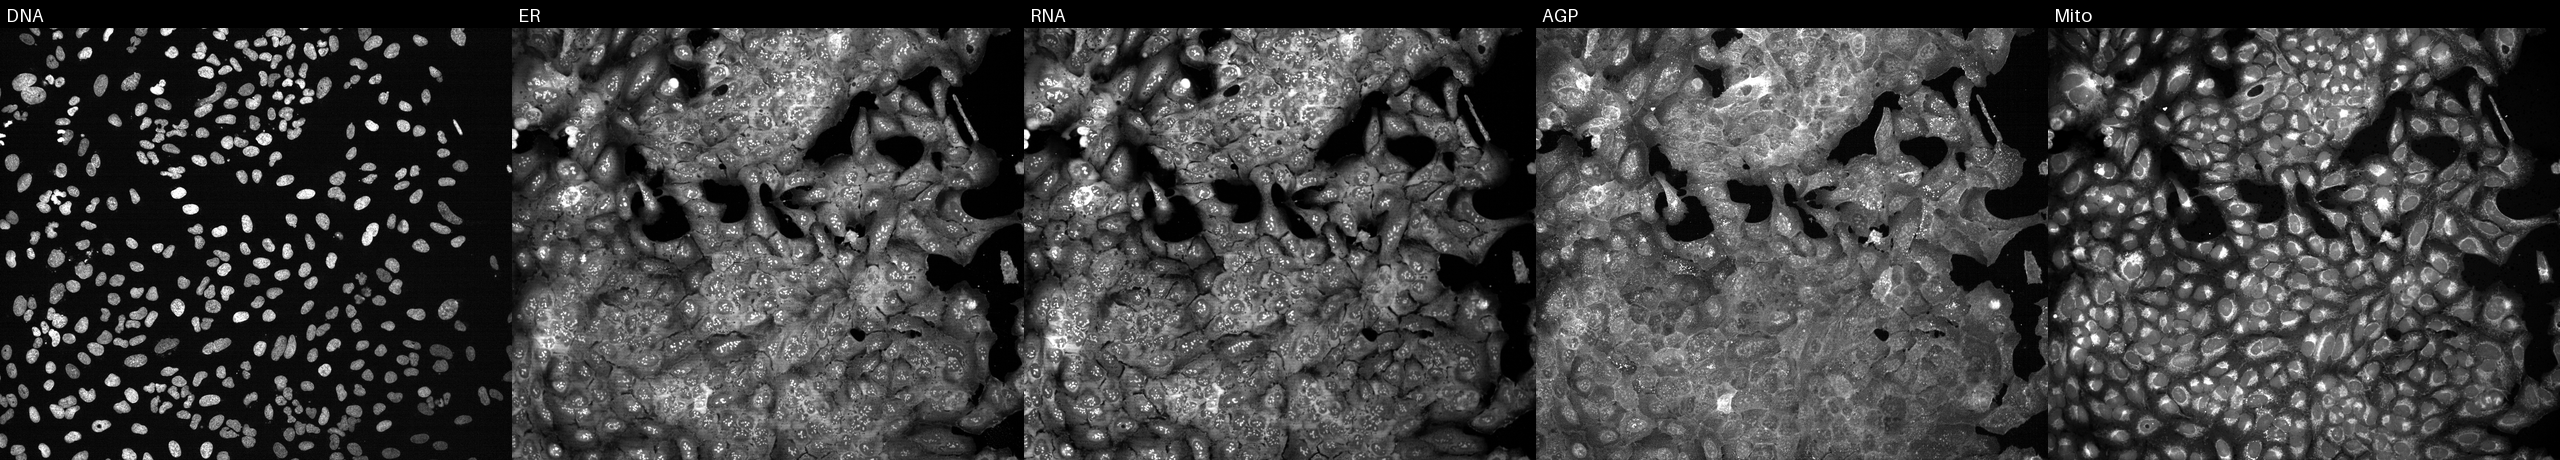
Five-channel Cell Painting image of U2OS cells with PPIL4 knocked out by CRISPR (JUMP id JCP2022_805420). Panels show, left to right, DNA, ER, RNA, AGP, and Mito.